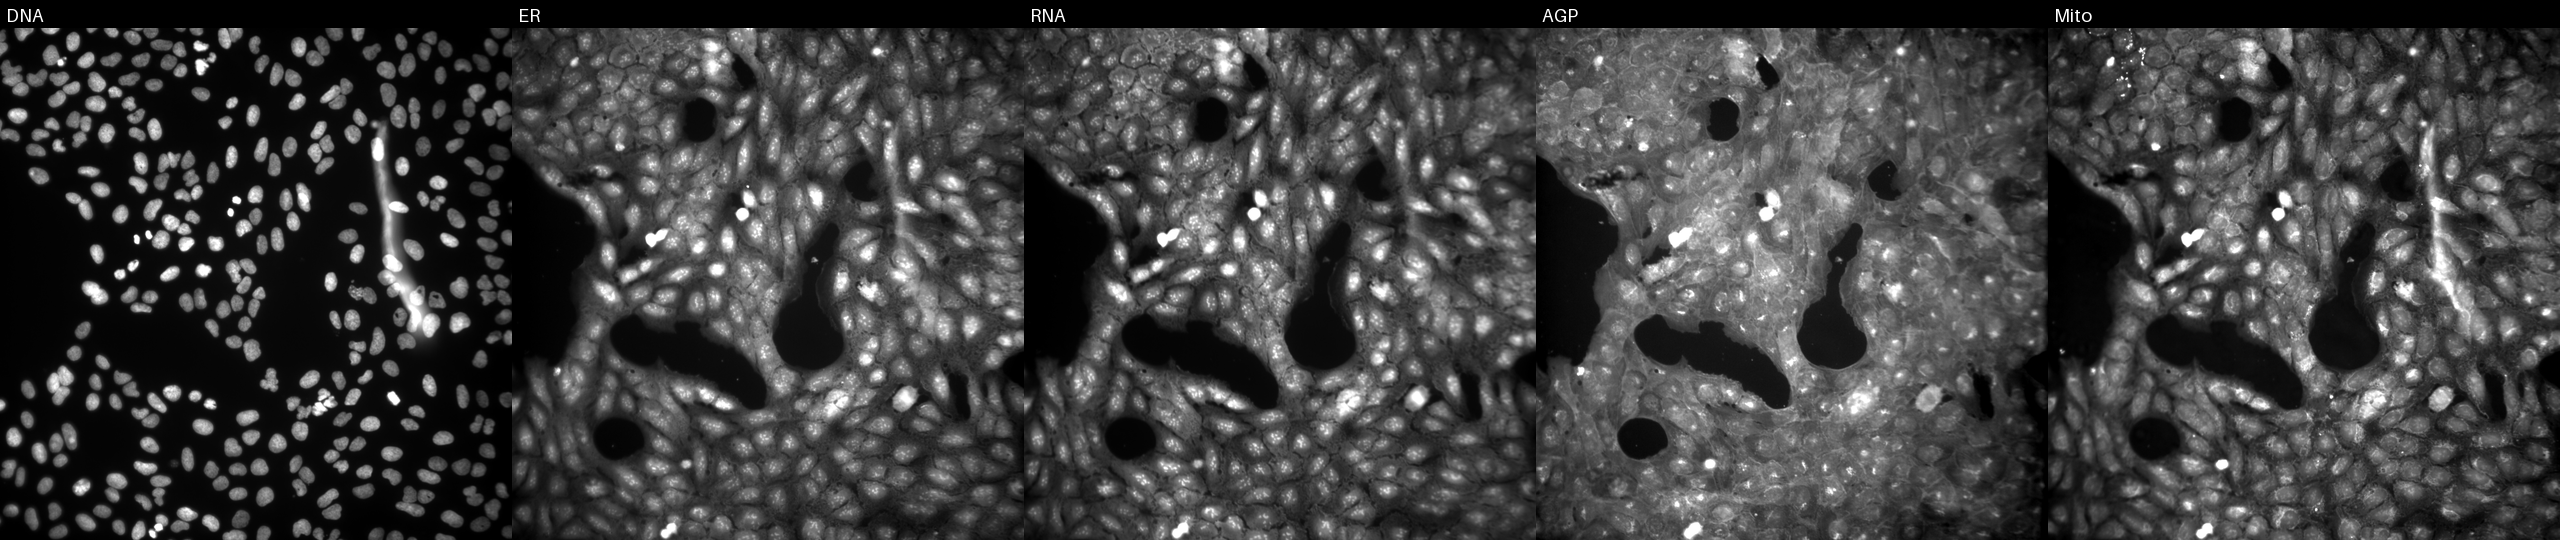
U2OS cells, Cell Painting assay, exposed to a small-molecule compound (InChIKey FMLOSRXWOQMQDQ-UHFFFAOYSA-N) (JUMP id JCP2022_021588). Channels (left→right): Hoechst 33342, concanavalin A, SYTO 14, phalloidin and WGA, MitoTracker. Each panel is percentile-stretched 16-bit fluorescence.